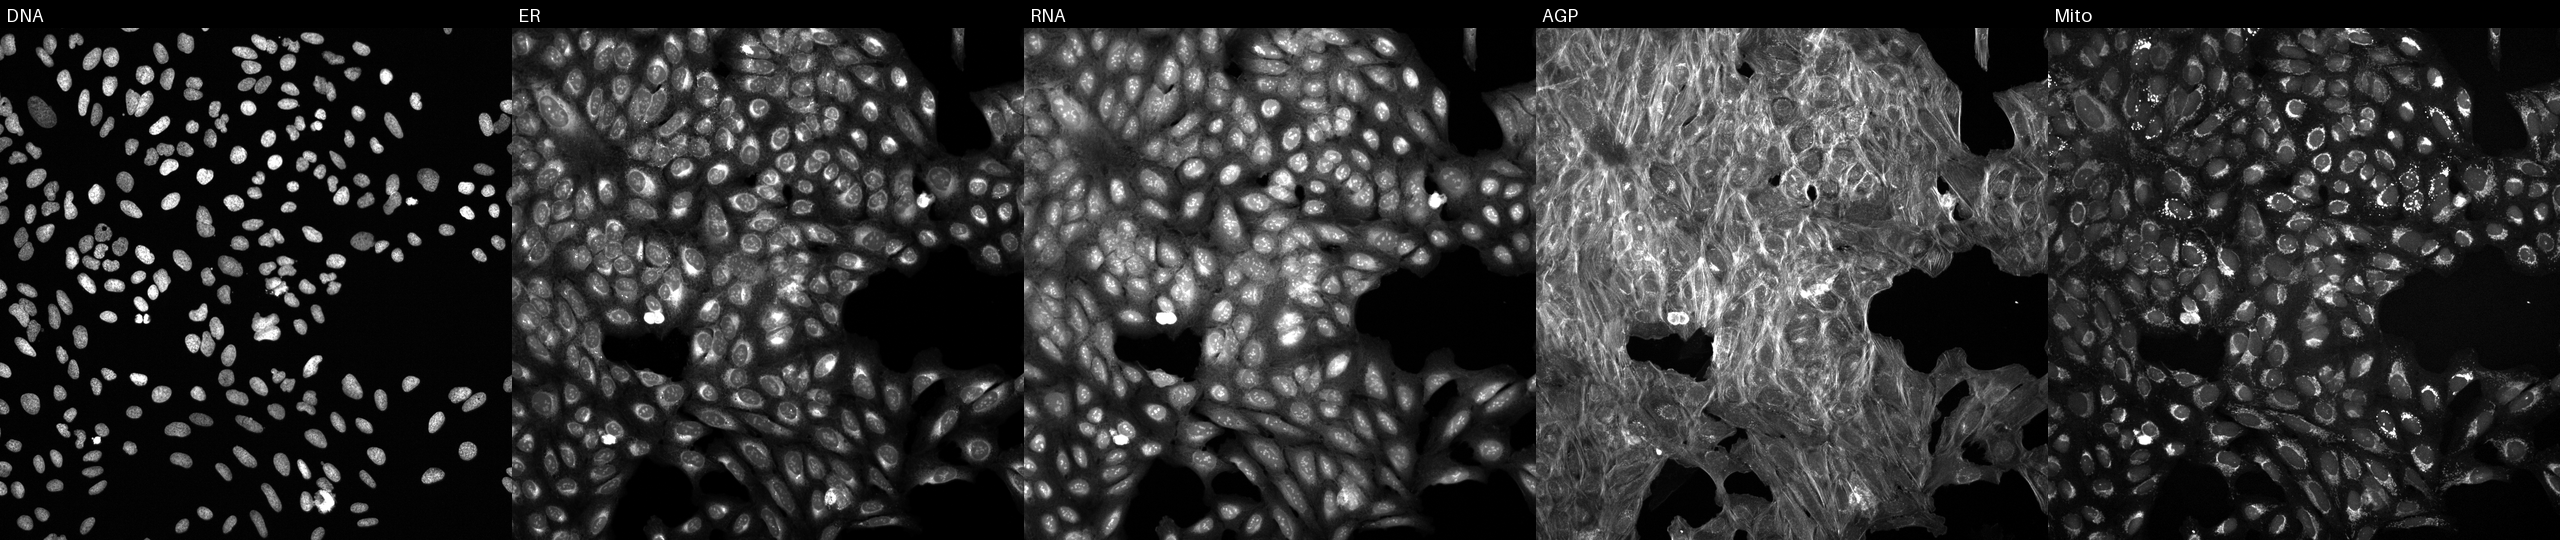
U2OS cells, Cell Painting assay, perturbed with a small-molecule compound (JUMP id JCP2022_077213). Channels (left→right): DNA (nuclei); ER (endoplasmic reticulum); RNA (nucleoli and cytoplasmic RNA); AGP (actin cytoskeleton, Golgi, and plasma membrane); Mito (mitochondria). Each panel is percentile-stretched 16-bit fluorescence.